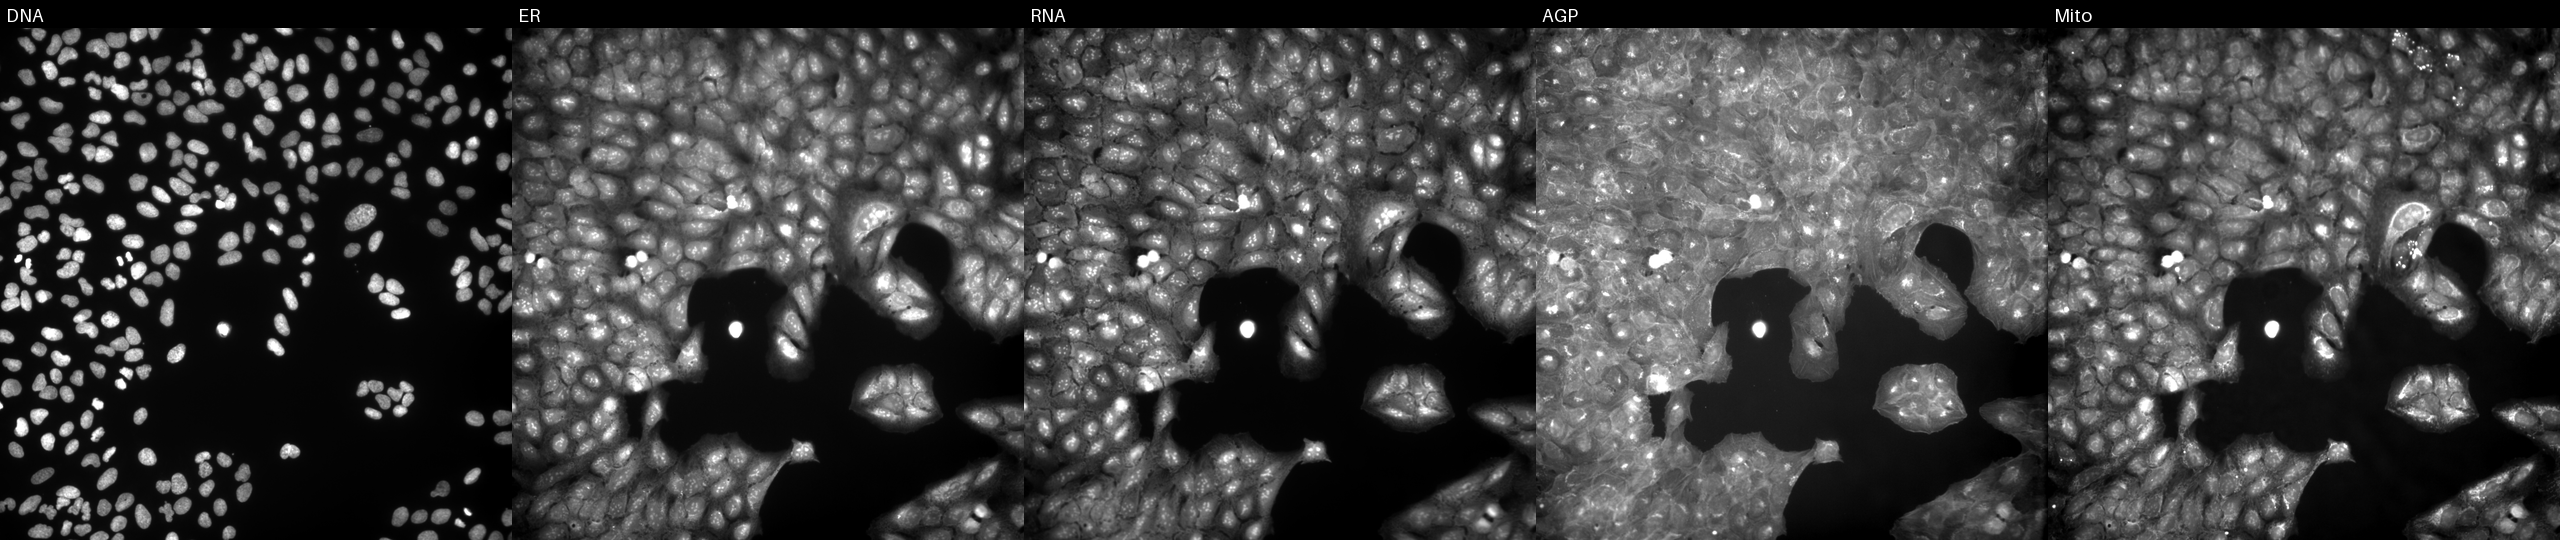
From left to right: DNA, ER, RNA, AGP, and Mito. U2OS osteosarcoma cells exposed to a small-molecule compound (InChIKey ZAIWKHTXNIGHQA-UHFFFAOYSA-N) (JUMP id JCP2022_112054). Cell Painting assay, JUMP-CP dataset. Source 9, plate GR00003382, well S32.